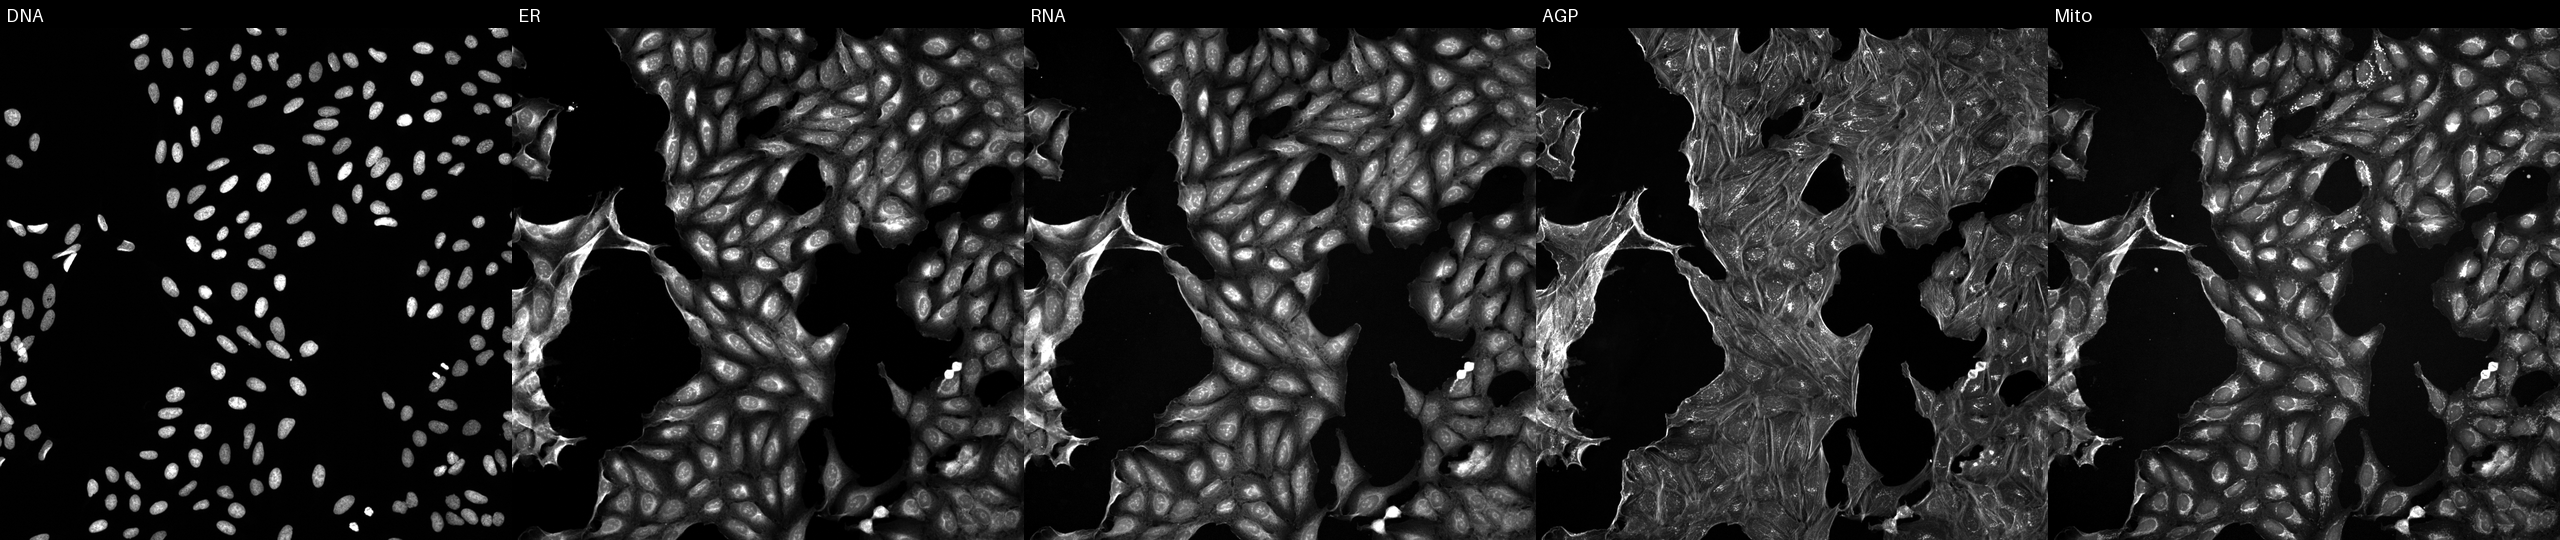
JUMP Cell Painting — TARGET2 plate. U2OS cells treated with a small-molecule compound. The five panels, left to right, show DNA (nuclei); ER (endoplasmic reticulum); RNA (nucleoli and cytoplasmic RNA); AGP (actin cytoskeleton, Golgi, and plasma membrane); Mito (mitochondria). Source 5, plate ACPJUM032, well G01.